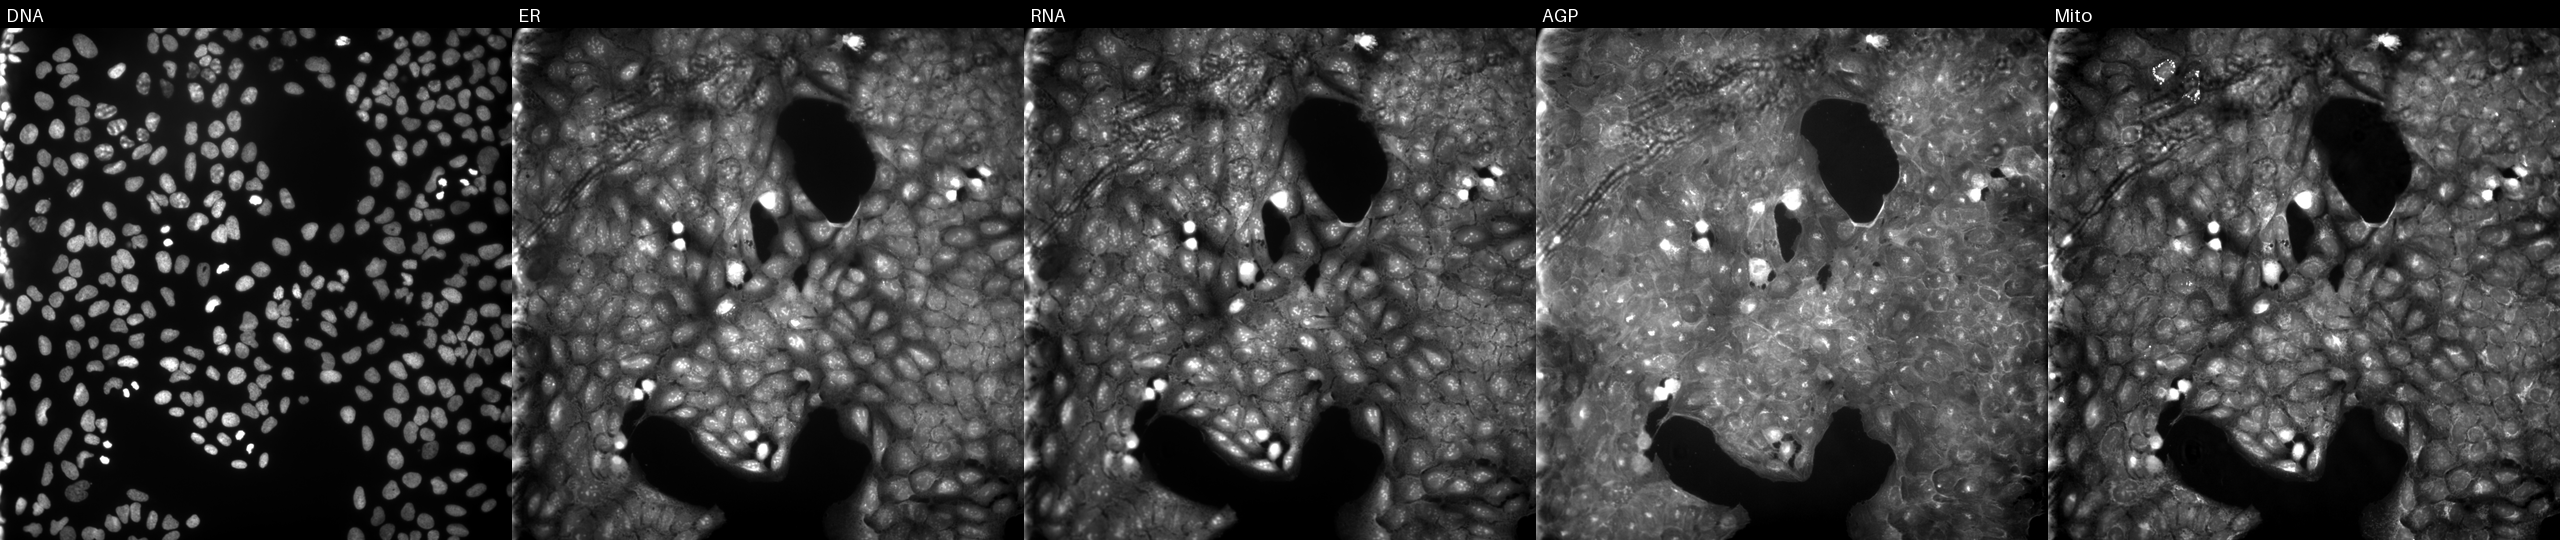
Channels (left→right): DNA, ER, RNA, AGP, and Mito. U2OS osteosarcoma cells perturbed with a small-molecule compound (InChIKey OZJJKZZJTLAUCT-UHFFFAOYSA-N). Cell Painting assay, JUMP-CP dataset.